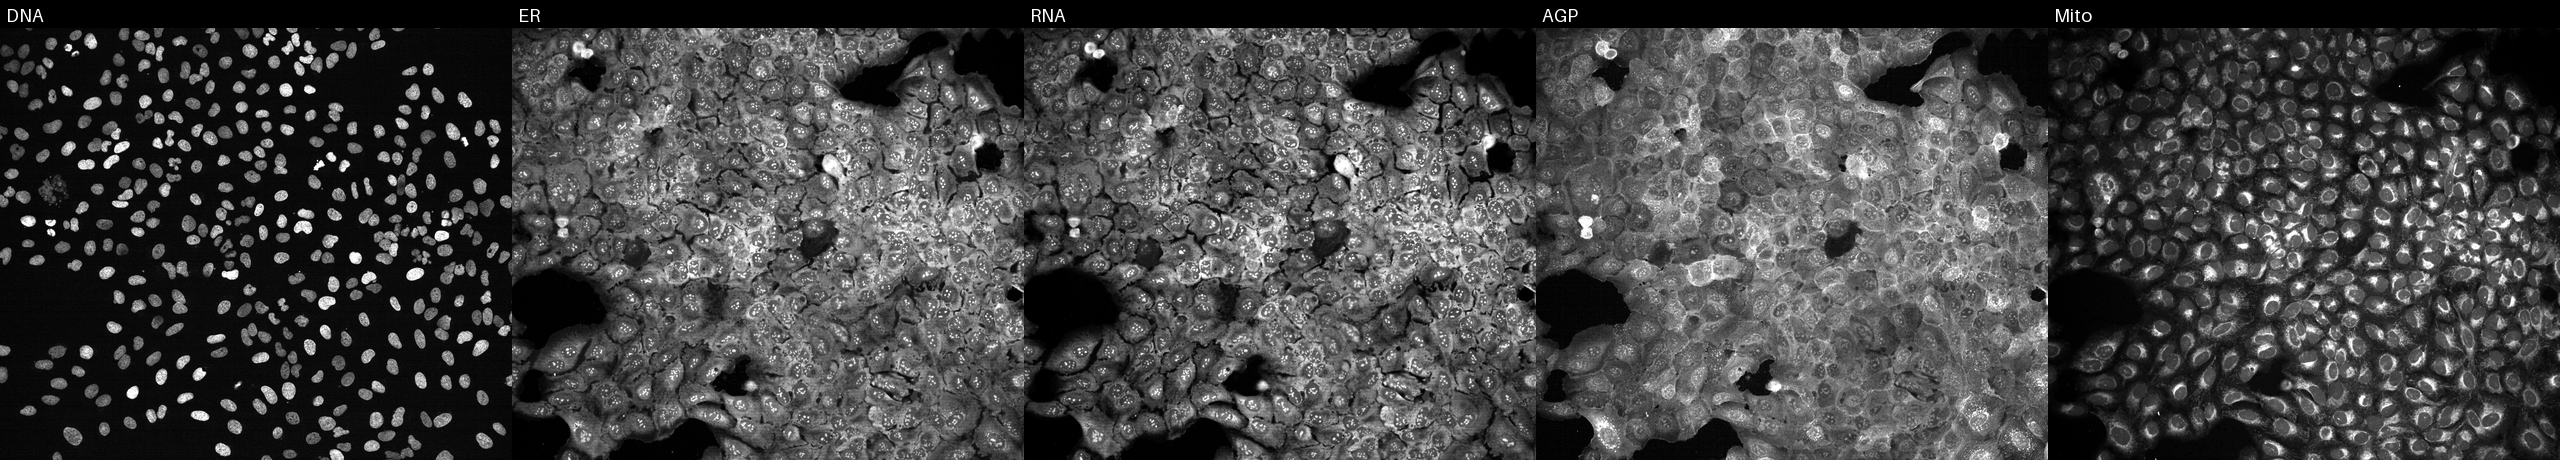
U2OS cells, Cell Painting assay, with DDX47 knocked out by CRISPR. The five panels, left to right, show DNA, ER, RNA, AGP, and Mito. Each panel is percentile-stretched 16-bit fluorescence. Source 13, plate CP-CC9-R2-02, well I10.